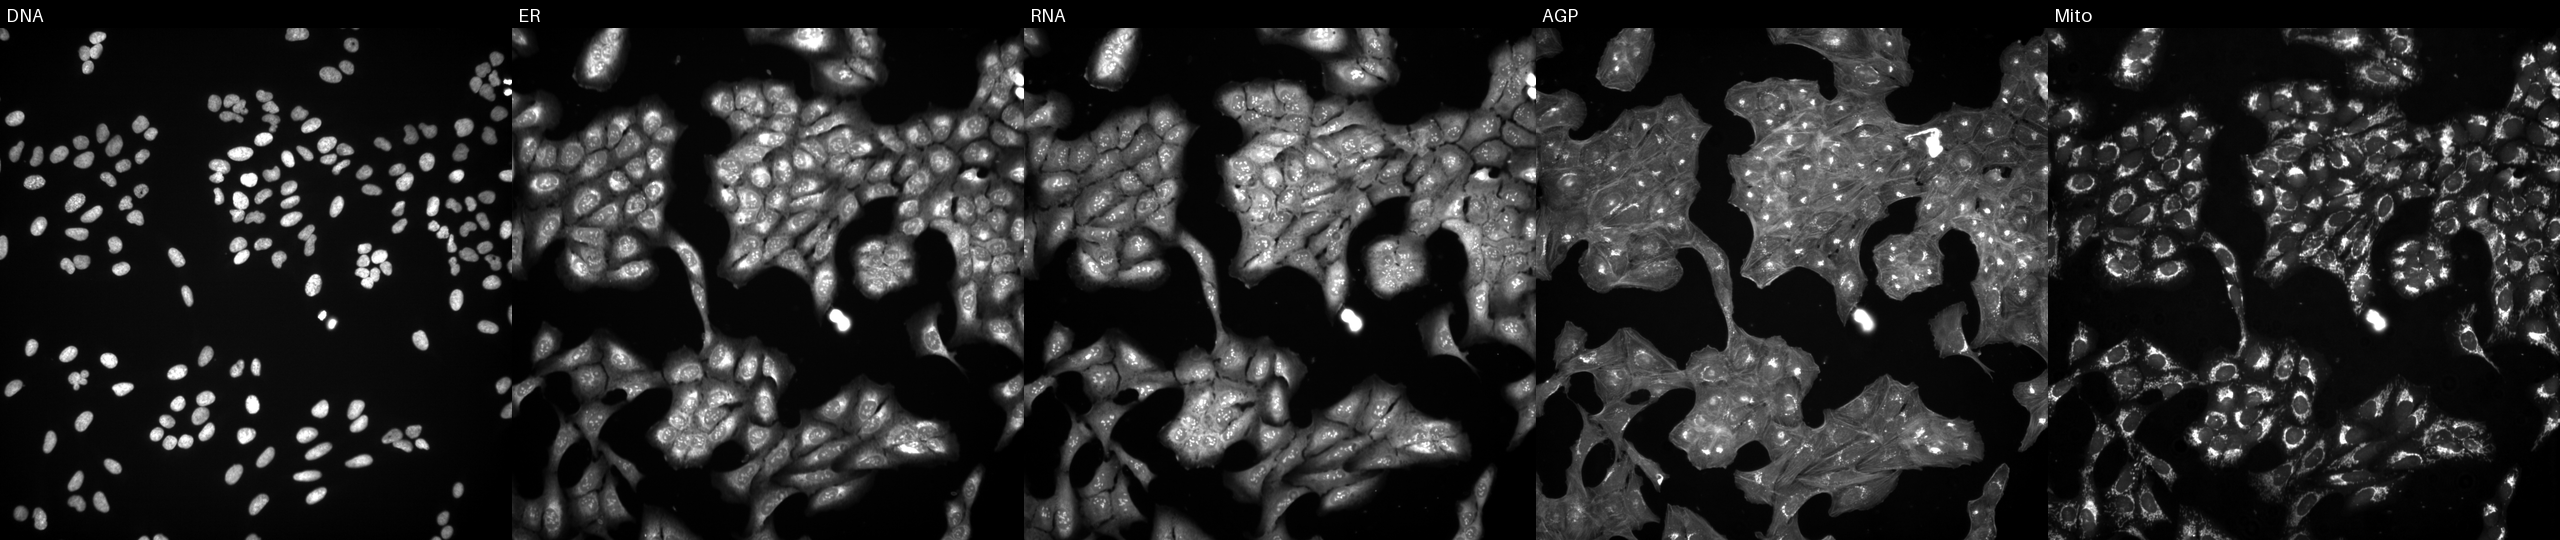
Five-channel Cell Painting image of U2OS cells exposed to a small-molecule compound (InChIKey AQBQAHFZHBNHFT-UHFFFAOYSA-N) [SMILES: Cc1ccc2oc(=O)c3cc(C(=O)N(CC(C)C)CC(C)C)sc3c2c1]. Channels (left→right): DNA, ER, RNA, AGP, and Mito. Source 3, plate BR5867a3, well N08.